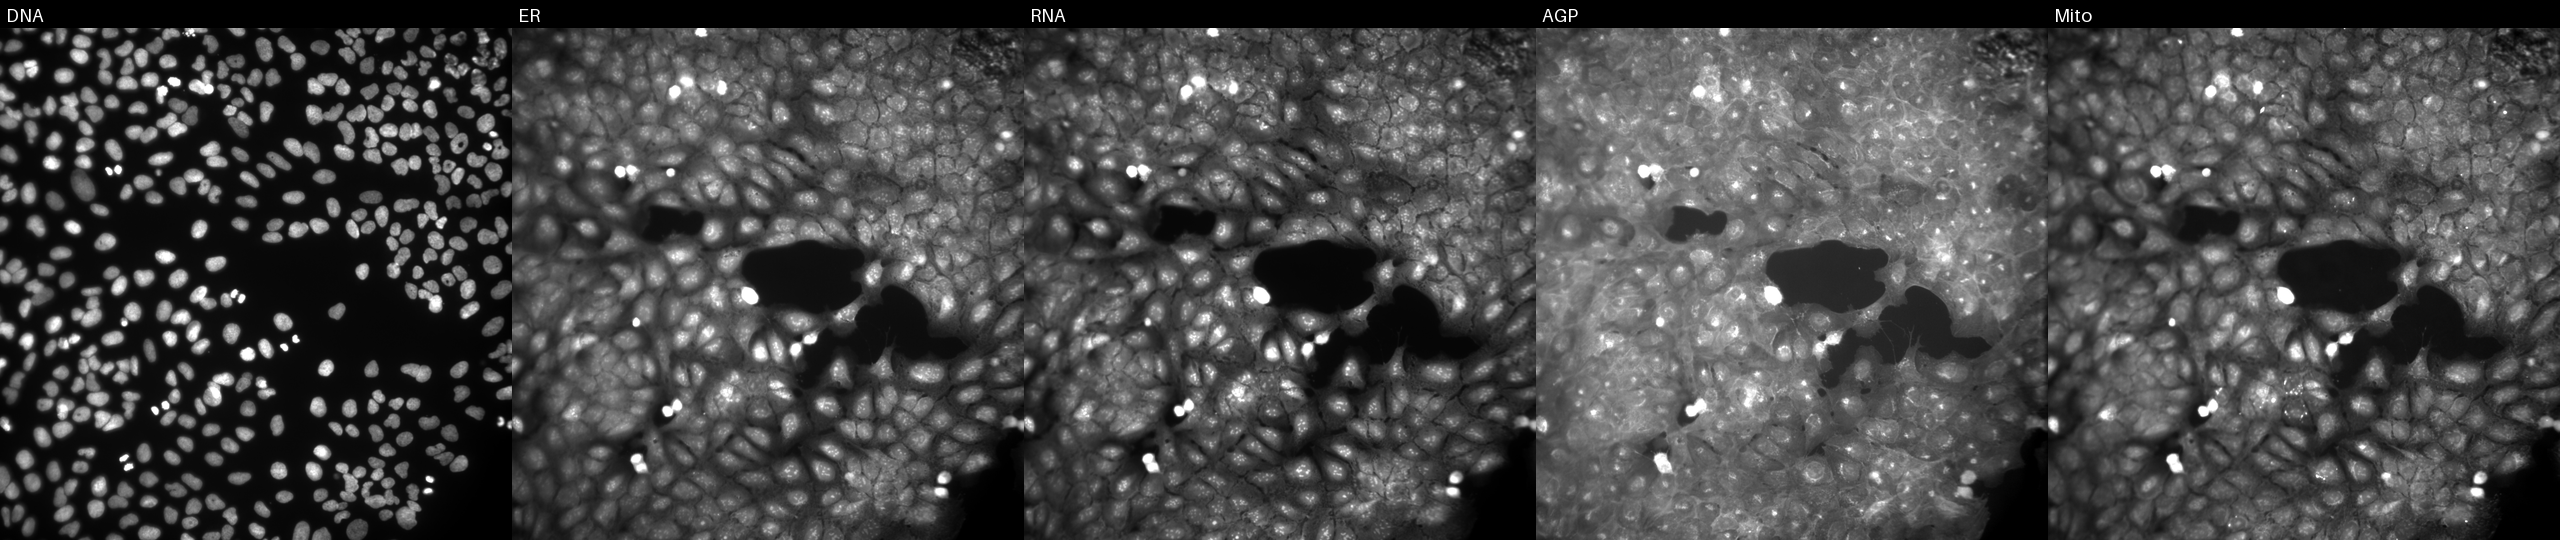
This image strip shows the five Cell Painting channels for a single field of U2OS cells perturbed with a small-molecule compound (InChIKey ZNQVFAOSZKQCHC-UHFFFAOYSA-N) (JUMP id JCP2022_114494). From left to right: Hoechst 33342, concanavalin A, SYTO 14, phalloidin and WGA, MitoTracker. Source 9, plate GR00003382, well P46.